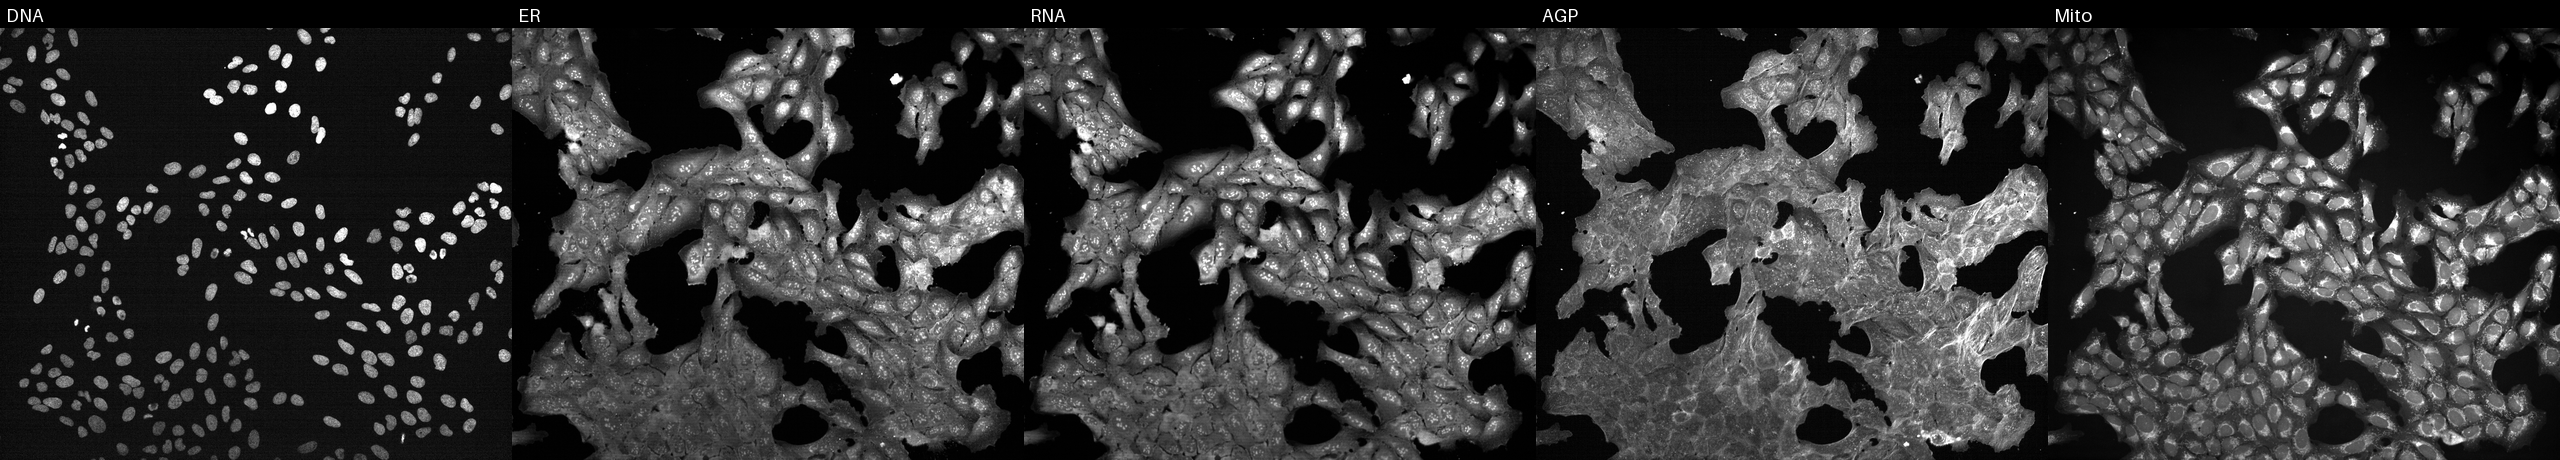
This image strip shows the five Cell Painting channels for a single field of U2OS cells treated with a small-molecule compound (InChIKey FPVKHBSQESCIEP-UHFFFAOYSA-N). Channels (left→right): DNA (nuclei); ER (endoplasmic reticulum); RNA (nucleoli and cytoplasmic RNA); AGP (actin cytoskeleton, Golgi, and plasma membrane); Mito (mitochondria).